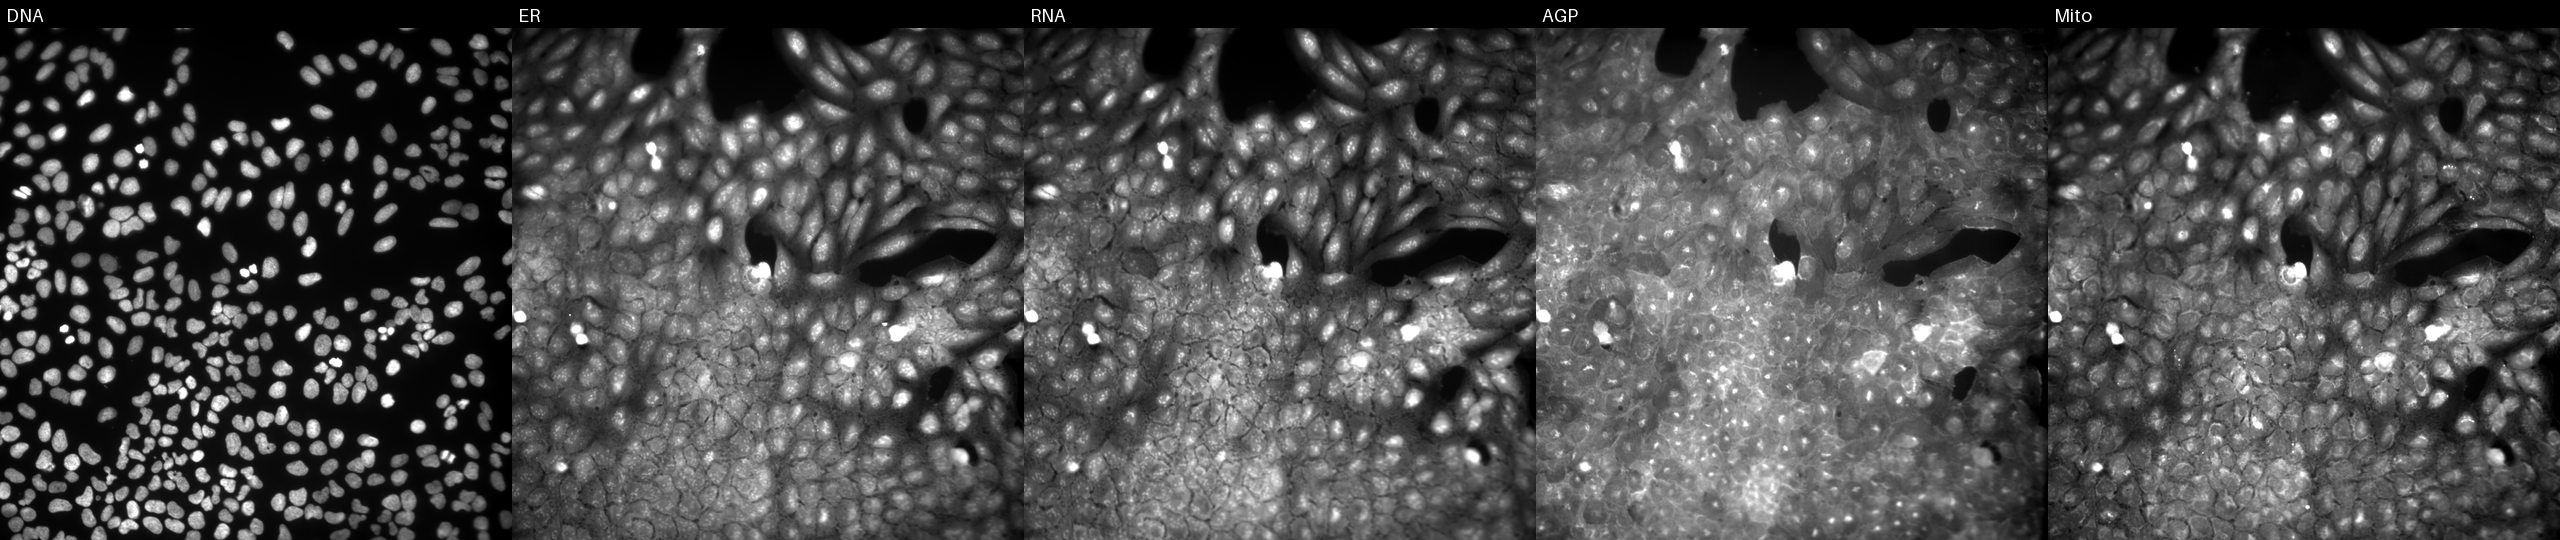
JUMP Cell Painting — COMPOUND plate. U2OS cells perturbed with a small-molecule compound (InChIKey GGYXHRCVINNPKC-UHFFFAOYSA-N) (JUMP id JCP2022_025394). Panels show, left to right, DNA, ER, RNA, AGP, and Mito.